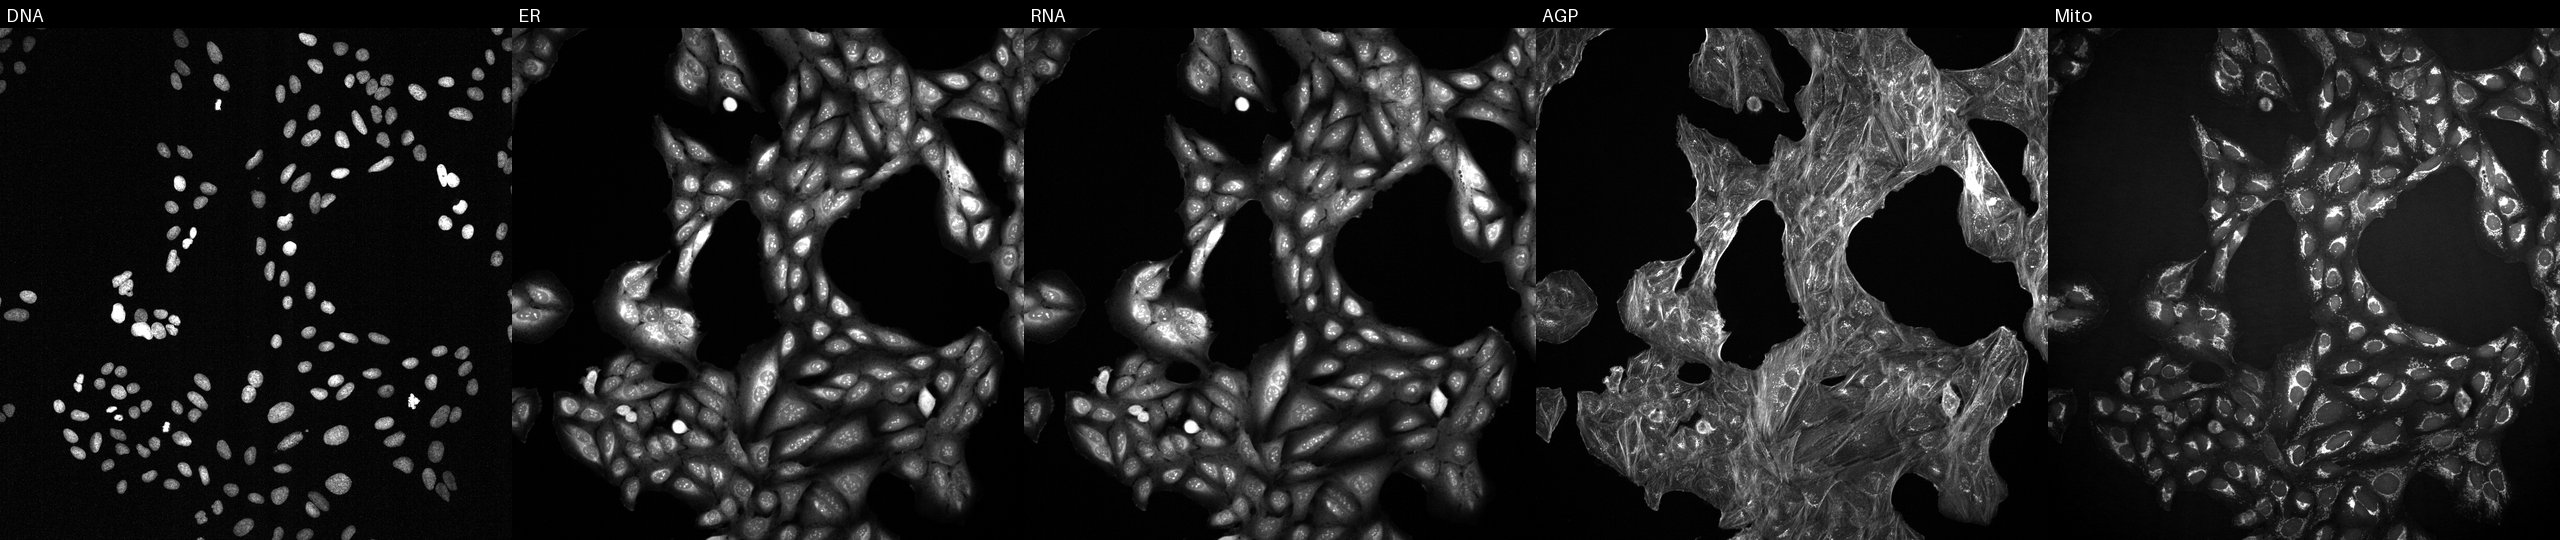
High-content fluorescence microscopy (Cell Painting). Cell line: U2OS. Perturbation: perturbed with a small-molecule compound (InChIKey QFWCYNPOPKQOKV-UHFFFAOYSA-N). Panels show, left to right, Hoechst 33342, concanavalin A, SYTO 14, phalloidin and WGA, MitoTracker. Source 2, plate 1053599503, well E03.